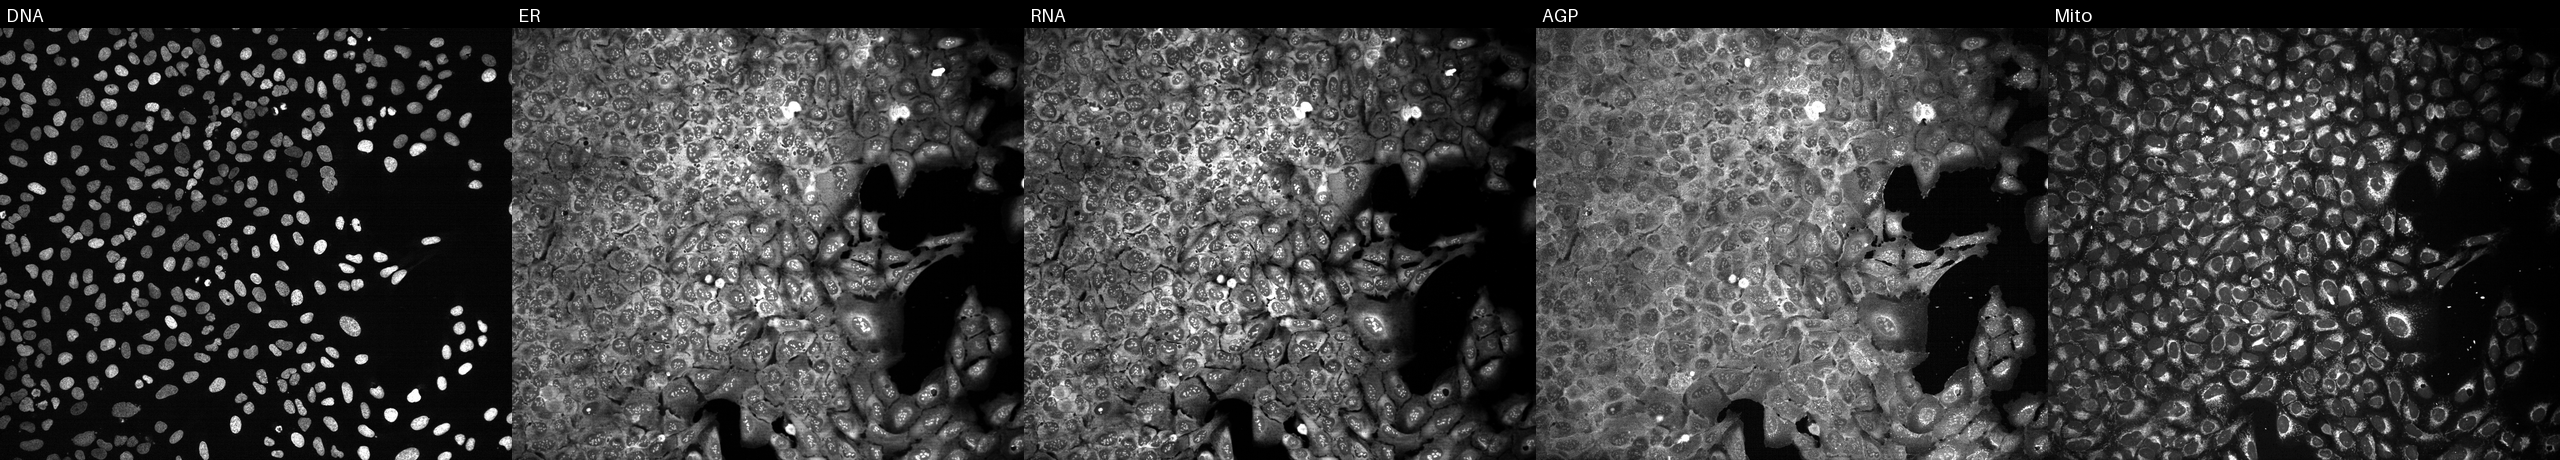
JUMP Cell Painting — CRISPR plate. U2OS cells CRISPR-edited to disrupt ABHD14A. The five panels, left to right, show Hoechst 33342, concanavalin A, SYTO 14, phalloidin and WGA, MitoTracker.